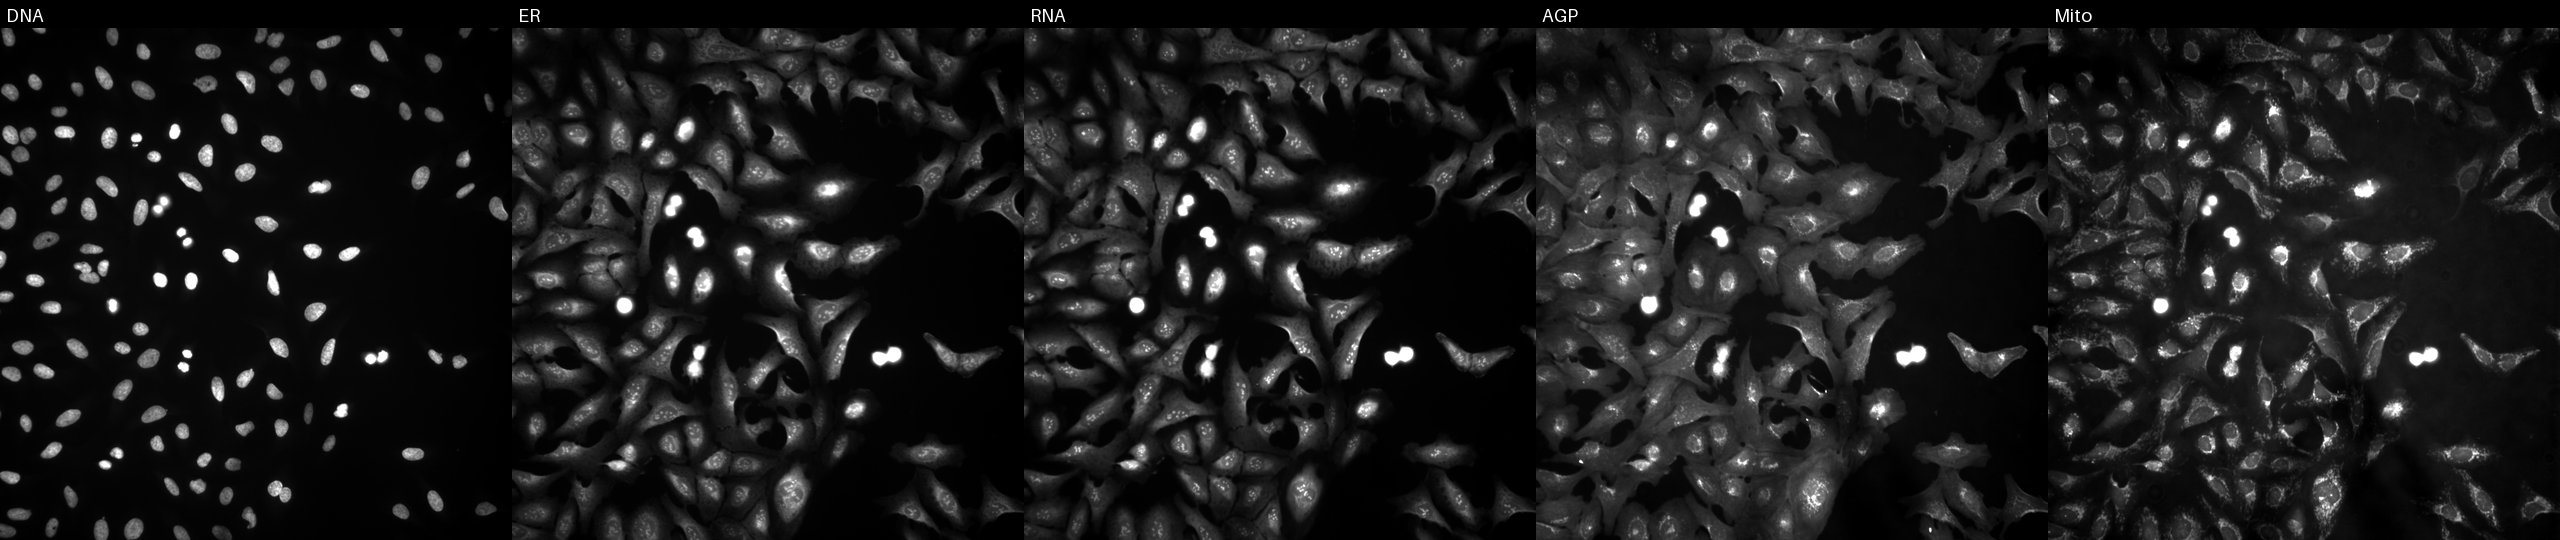
U2OS cells, Cell Painting assay, transduced with an ORF construct for ATP1A3. Channels (left→right): DNA, ER, RNA, AGP, and Mito. Each panel is percentile-stretched 16-bit fluorescence.